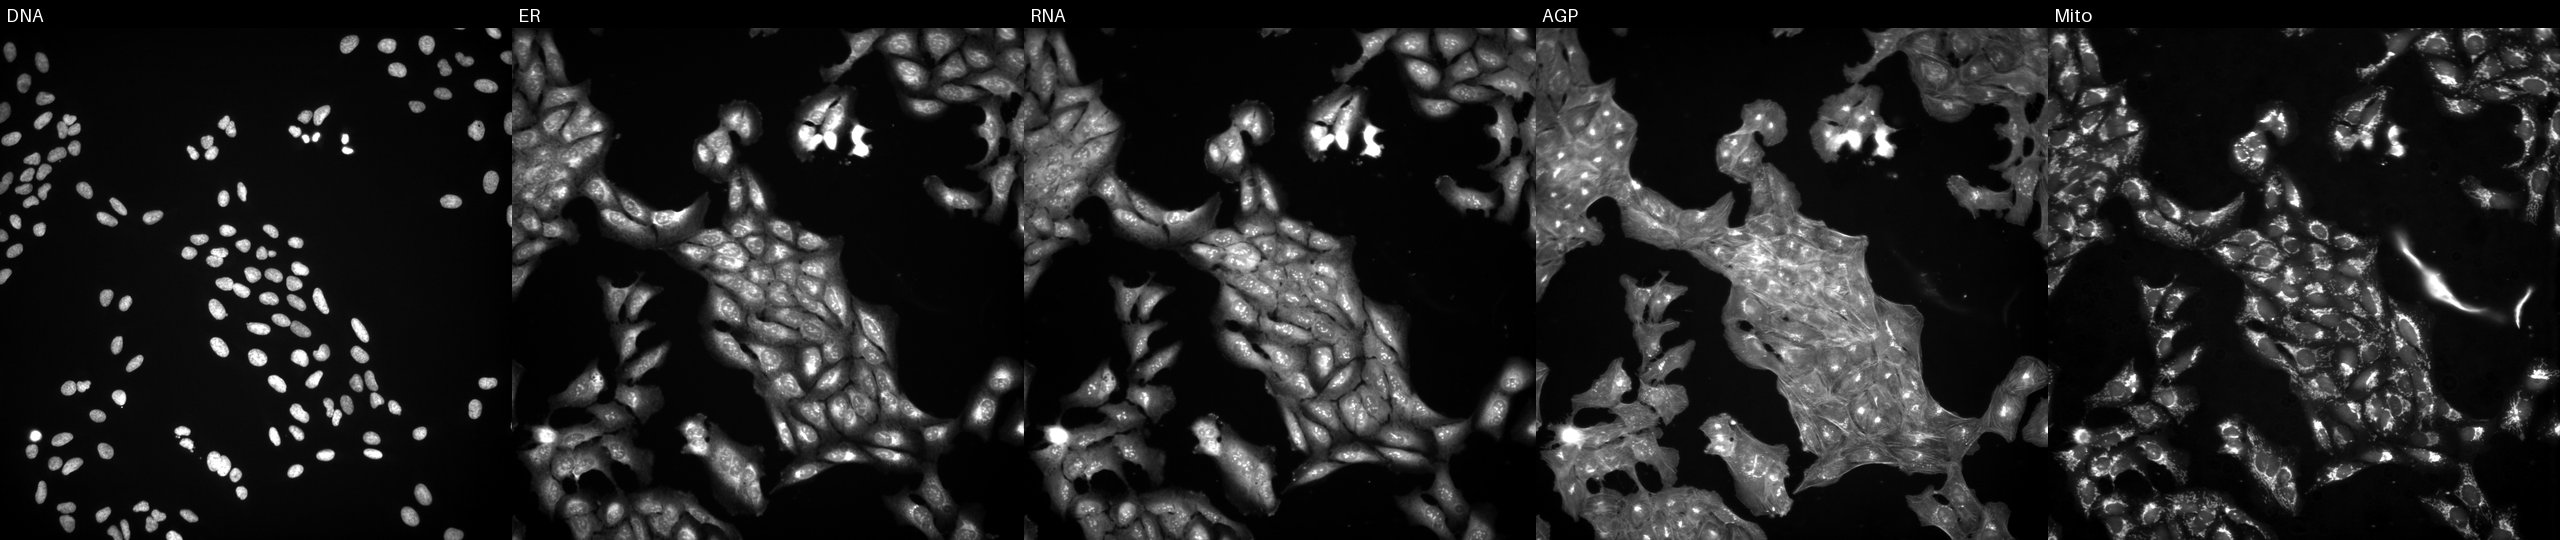
U2OS cells, Cell Painting assay, exposed to a small-molecule compound (InChIKey BVAYZCMTEPATOK-UHFFFAOYSA-N) [SMILES: Cc1cc(C(=O)CSc2nc(=N)[nH][nH]2)c(C)n1-c1ccc2c(c1)OCO2] (JUMP id JCP2022_008864). The five panels, left to right, show DNA, ER, RNA, AGP, and Mito. Each panel is percentile-stretched 16-bit fluorescence. Source 3, plate BR5867a3, well B13.